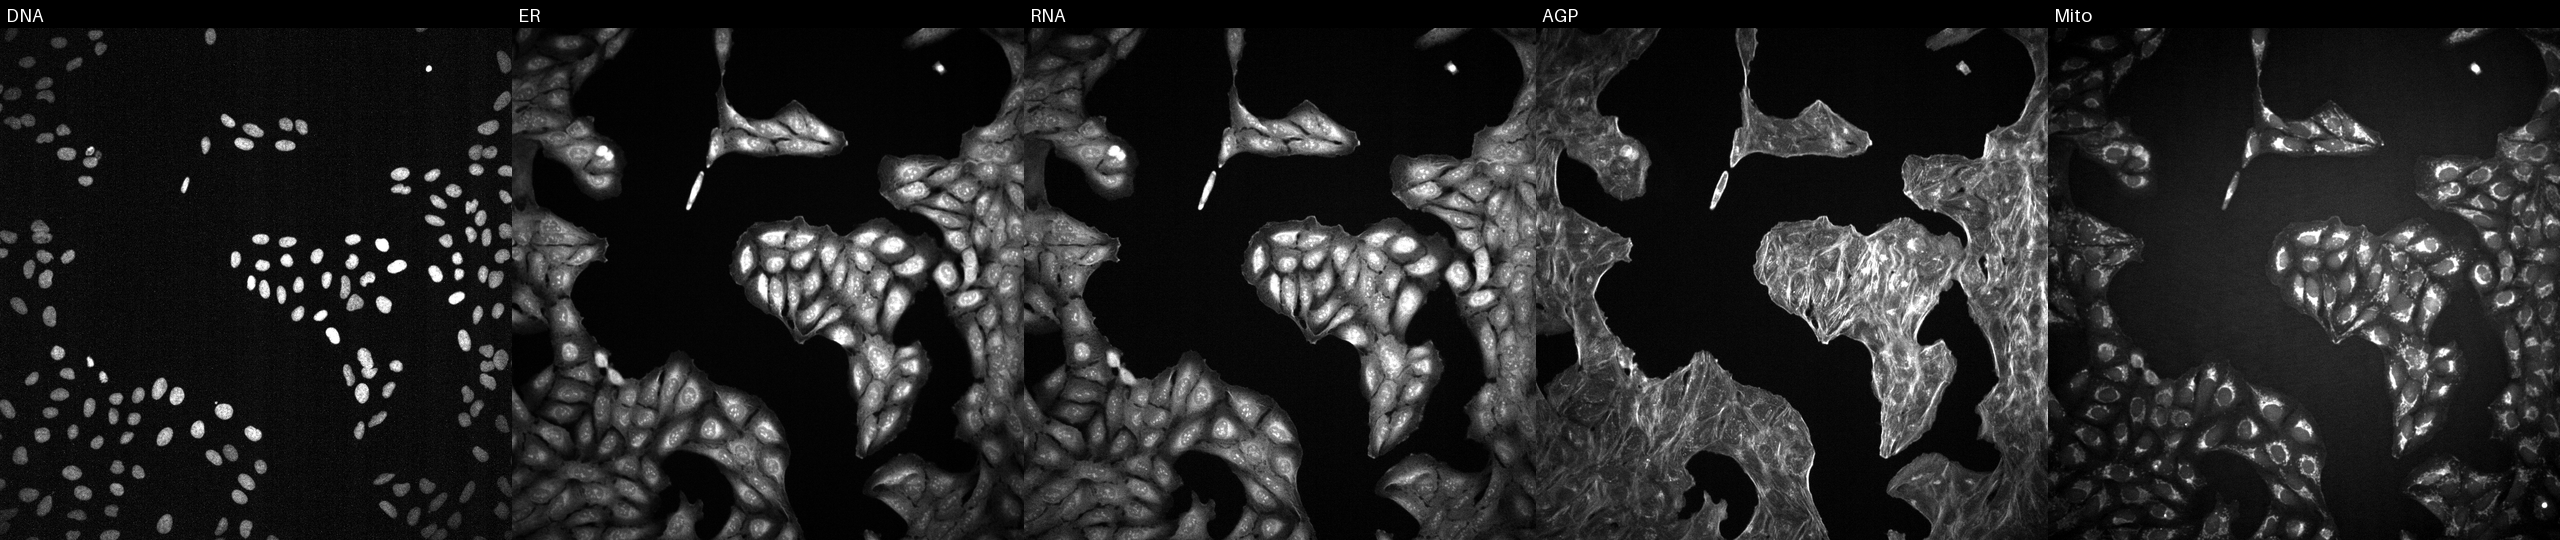
From left to right: DNA, ER, RNA, AGP, and Mito. U2OS osteosarcoma cells treated with a small-molecule compound (InChIKey SQMWSBKSHWARHU-UHFFFAOYSA-N). Cell Painting assay, JUMP-CP dataset. Source 2, plate 1053599503, well E15.